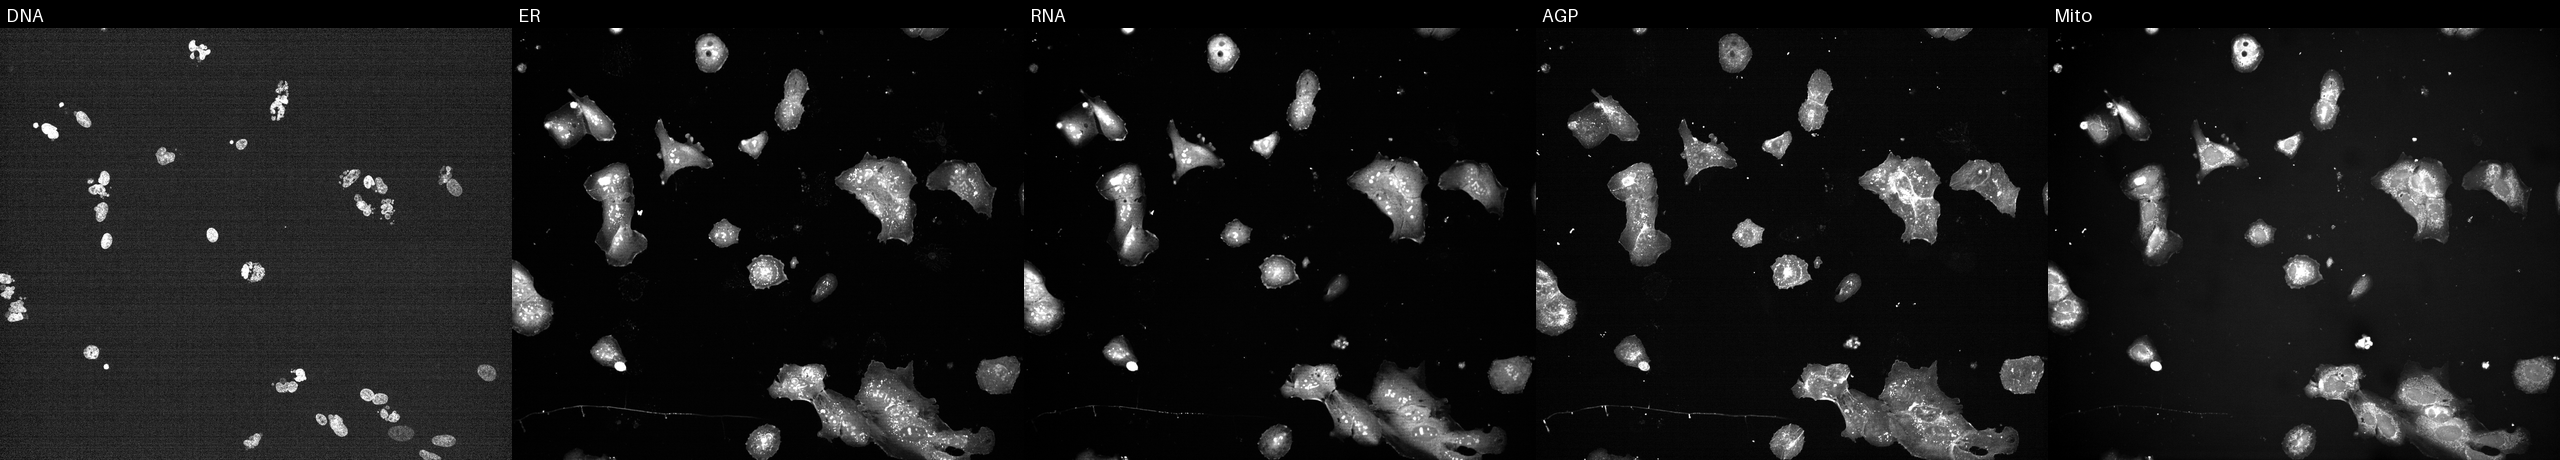
This image strip shows the five Cell Painting channels for a single field of U2OS cells treated with a small-molecule compound (InChIKey CMYHZFCJPORPHY-UHFFFAOYSA-N) (JUMP id JCP2022_012198). From left to right: Hoechst 33342, concanavalin A, SYTO 14, phalloidin and WGA, MitoTracker. Source 7, plate CP1-SC1-25, well I16.